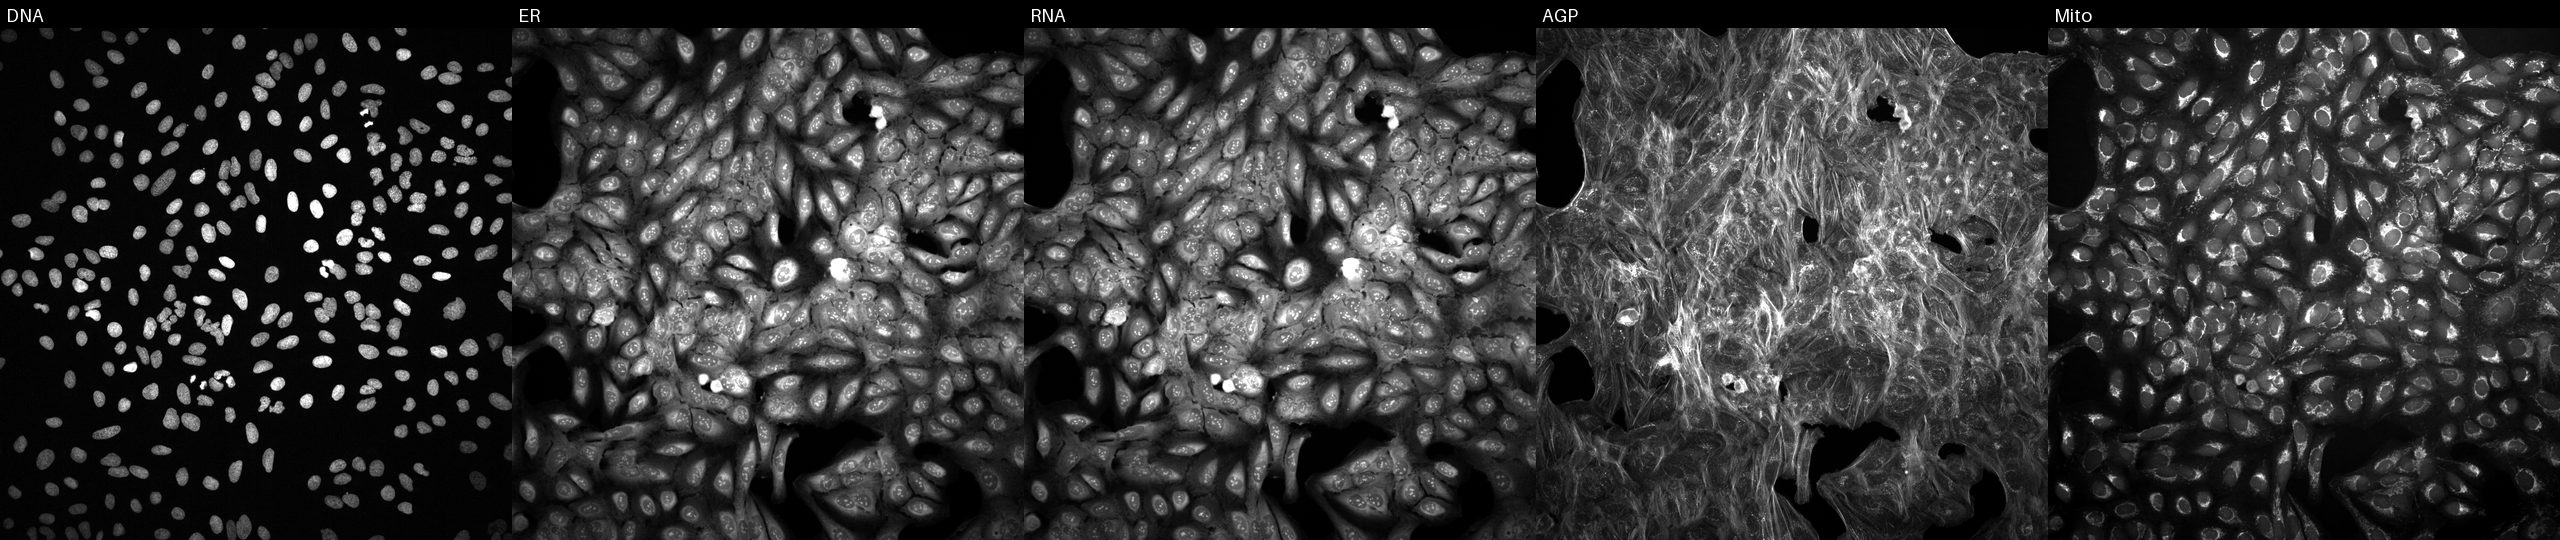
Five-channel Cell Painting image of U2OS cells perturbed with a small-molecule compound (InChIKey PIWKPBJCKXDKJR-UHFFFAOYSA-N) (JUMP id JCP2022_068901). Channels (left→right): DNA, ER, RNA, AGP, and Mito.